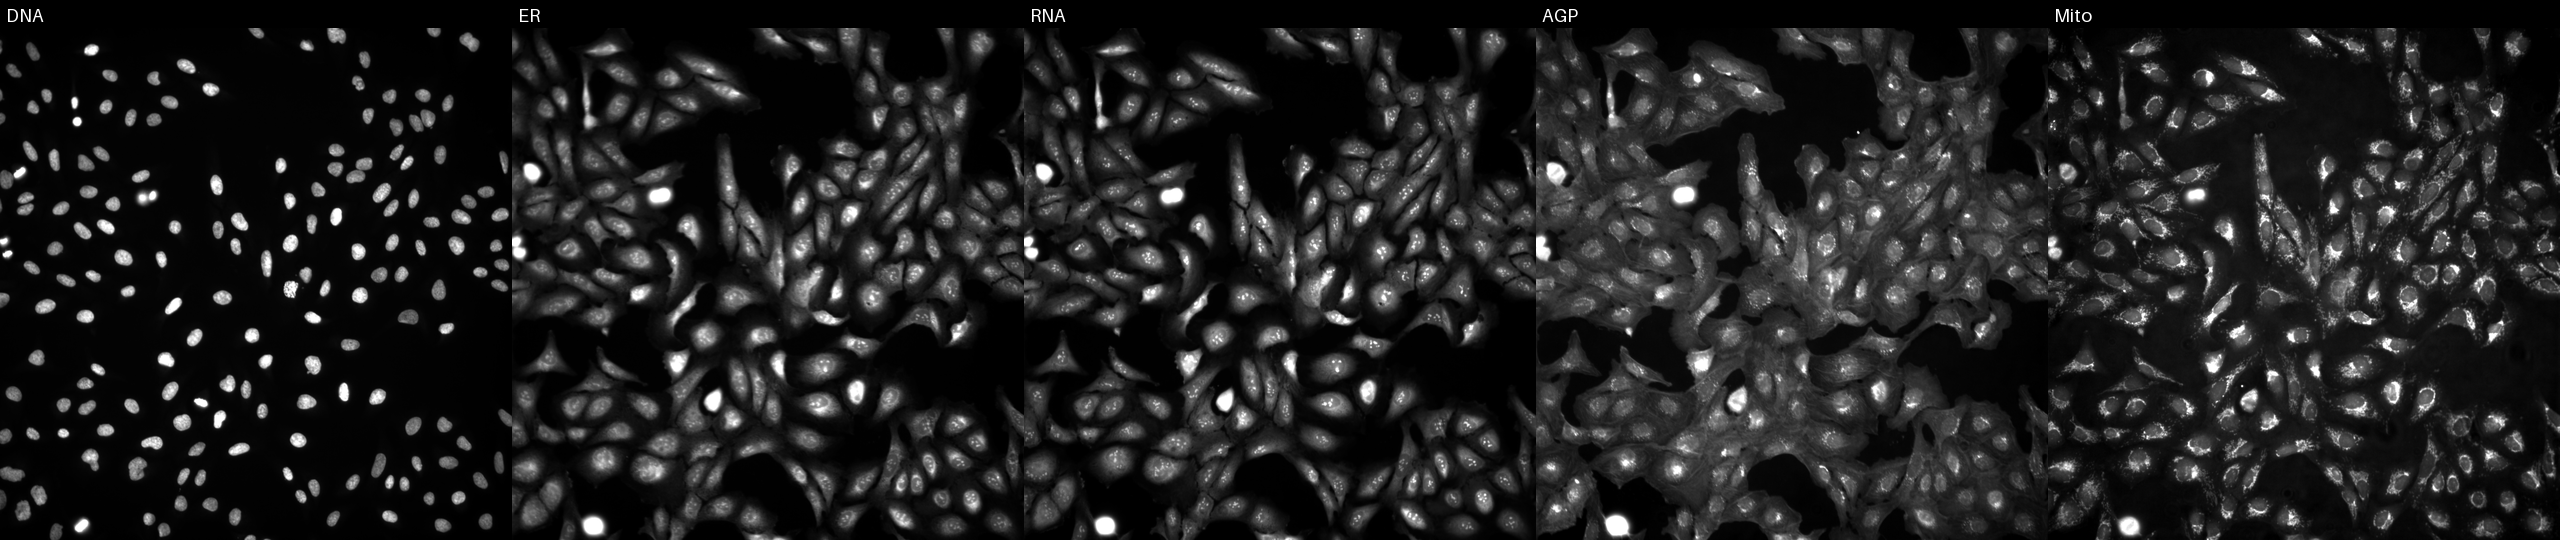
U2OS cells, Cell Painting assay, in an empty control well (no perturbation). From left to right: DNA, ER, RNA, AGP, and Mito. Each panel is percentile-stretched 16-bit fluorescence. Source 4, plate BR00124793, well D03.